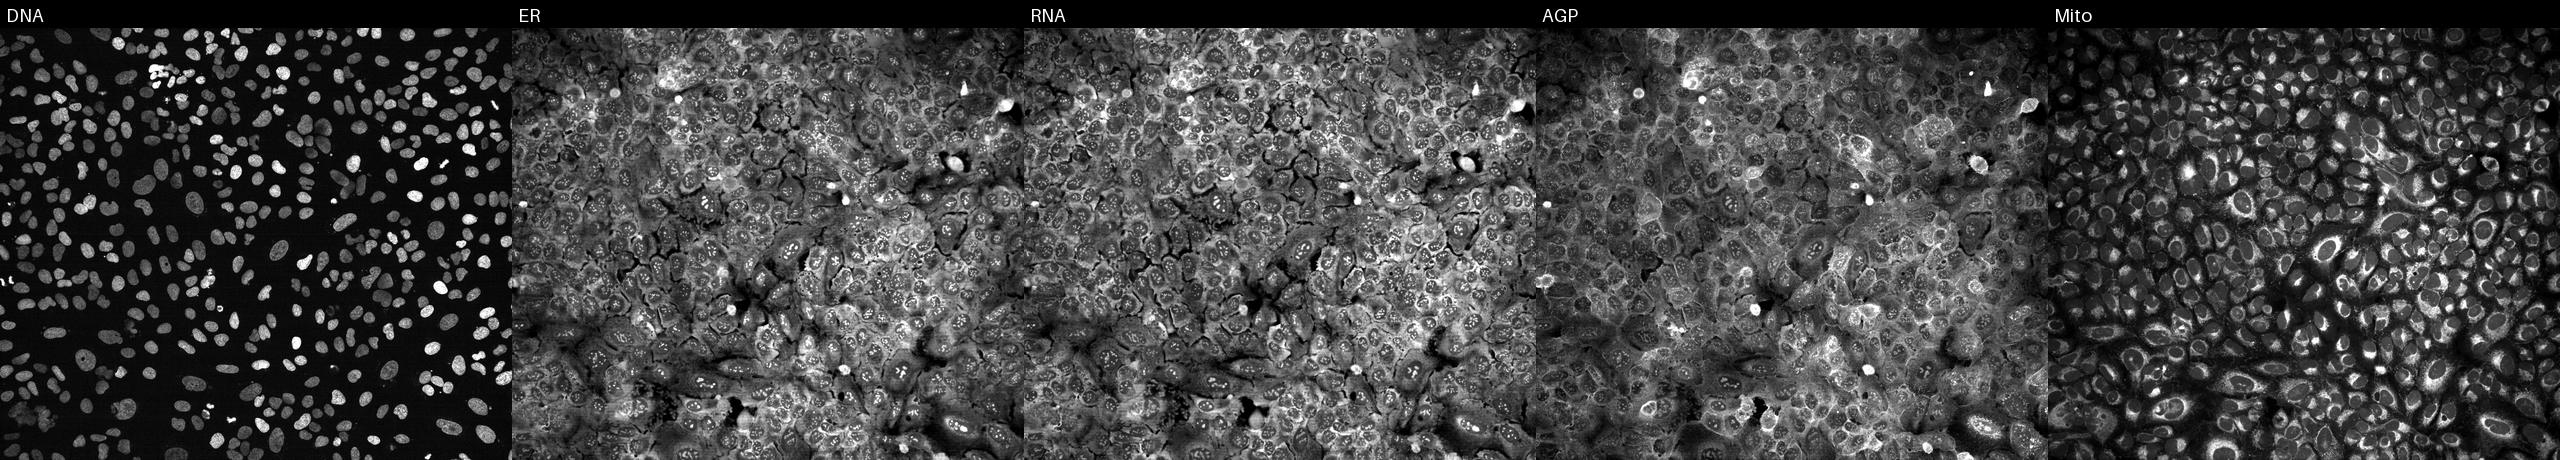
Panels show, left to right, Hoechst 33342, concanavalin A, SYTO 14, phalloidin and WGA, MitoTracker. U2OS osteosarcoma cells CRISPR-edited to disrupt RGS7 (JUMP id JCP2022_805937). Cell Painting assay, JUMP-CP dataset. Source 13, plate CP-CC9-R4-03, well I07.